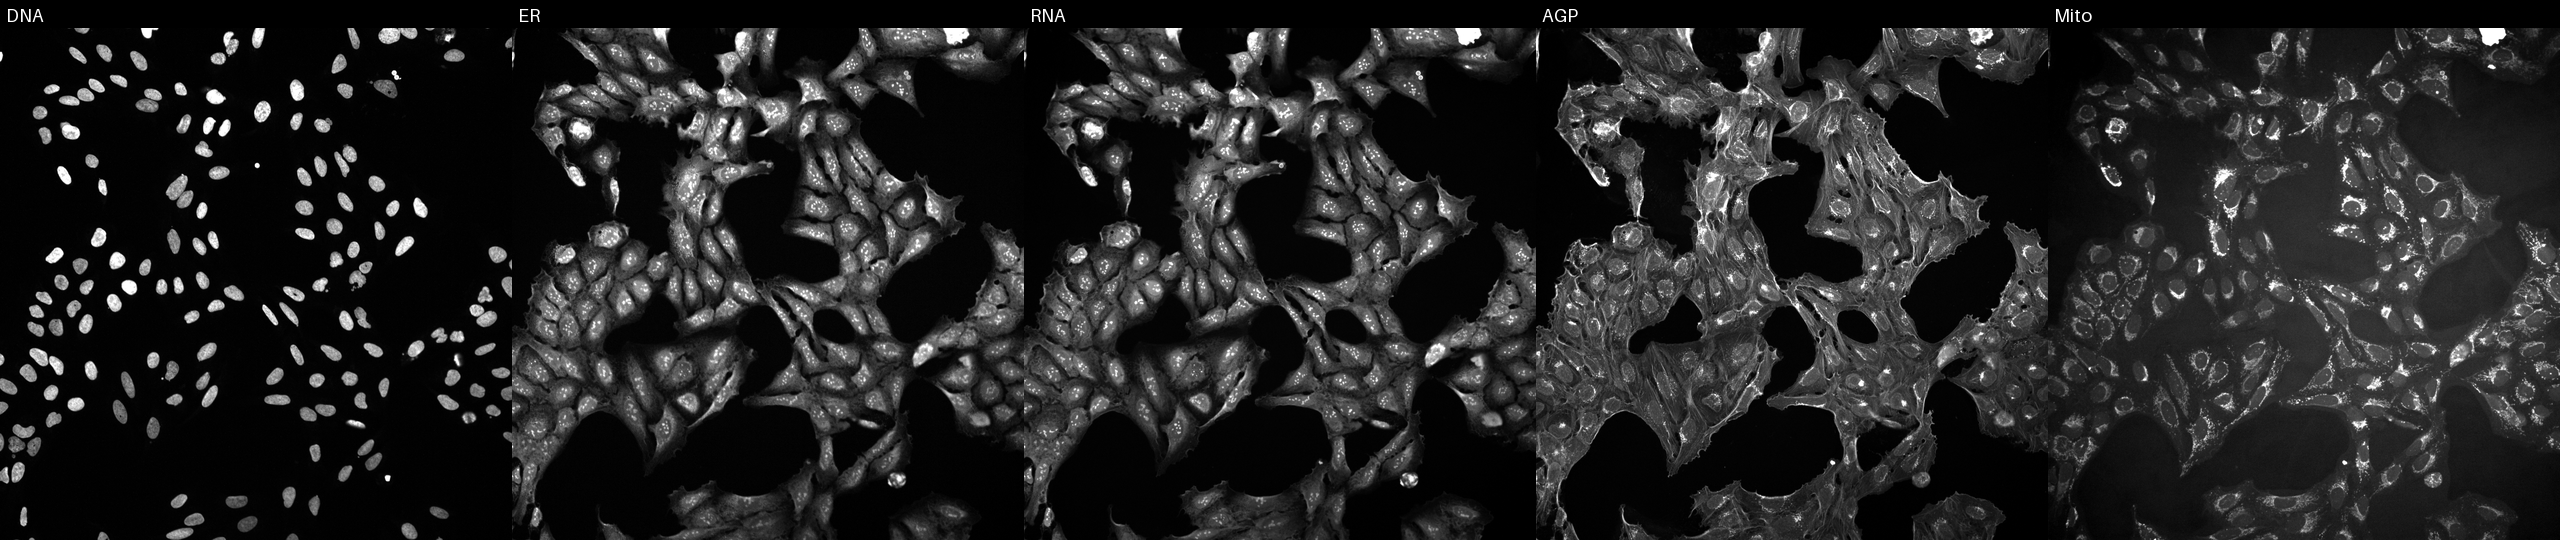
The five panels, left to right, show Hoechst 33342, concanavalin A, SYTO 14, phalloidin and WGA, MitoTracker. U2OS osteosarcoma cells treated with DMSO vehicle only (negative control). Cell Painting assay, JUMP-CP dataset. Source 10, plate Dest210531-152149, well A02.